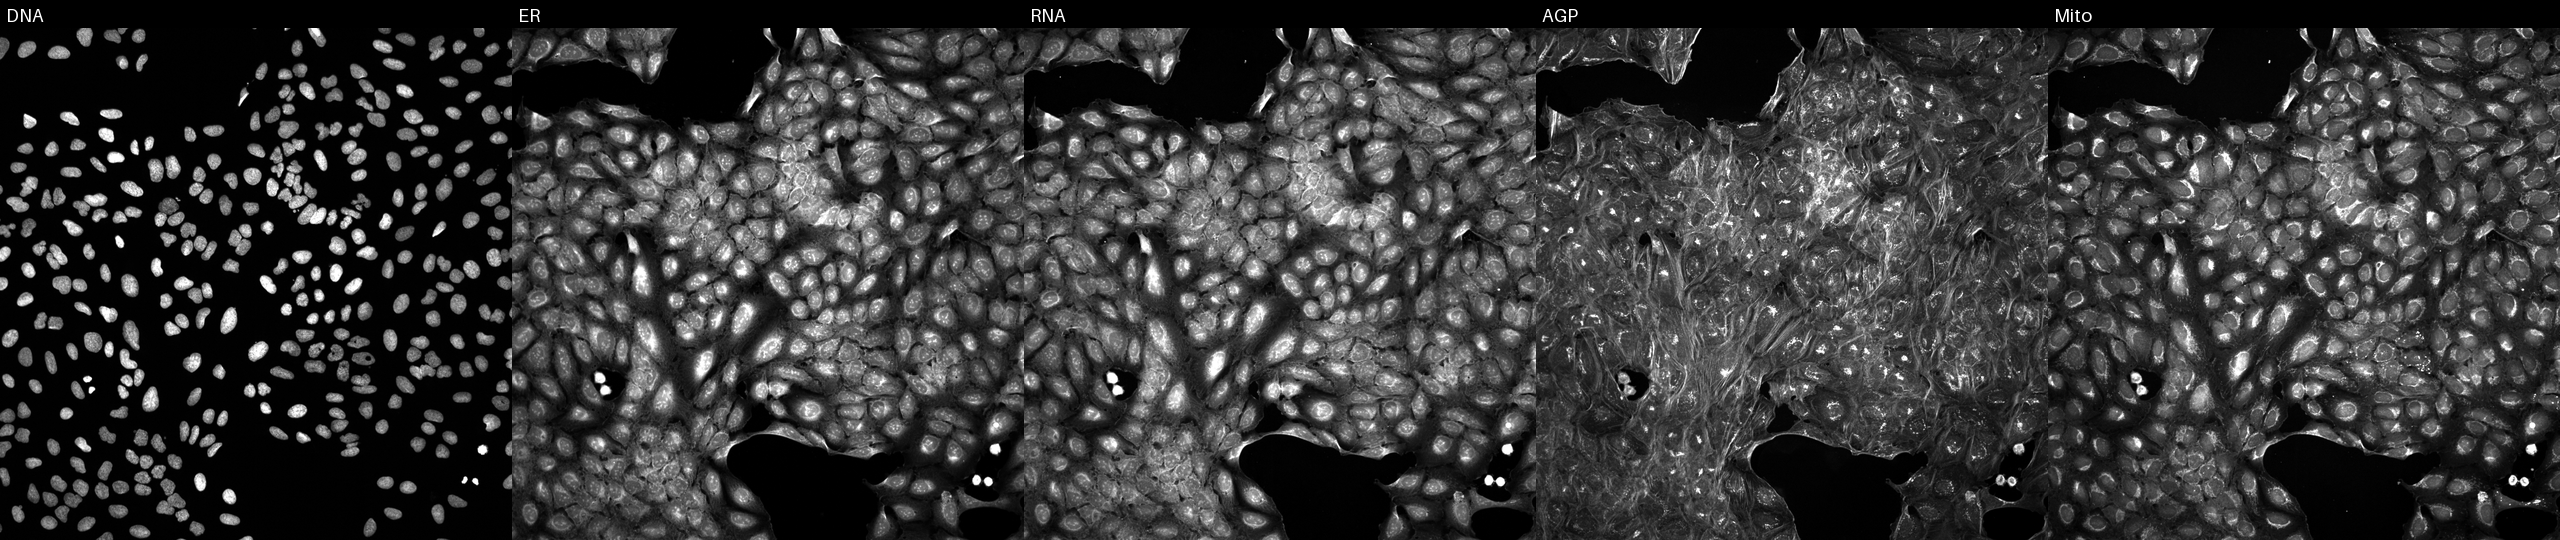
The five panels, left to right, show DNA (nuclei); ER (endoplasmic reticulum); RNA (nucleoli and cytoplasmic RNA); AGP (actin cytoskeleton, Golgi, and plasma membrane); Mito (mitochondria). U2OS osteosarcoma cells treated with a small-molecule compound (InChIKey FHWFTFCOSKPIIV-UHFFFAOYSA-N) (JUMP id JCP2022_020758). Cell Painting assay, JUMP-CP dataset.